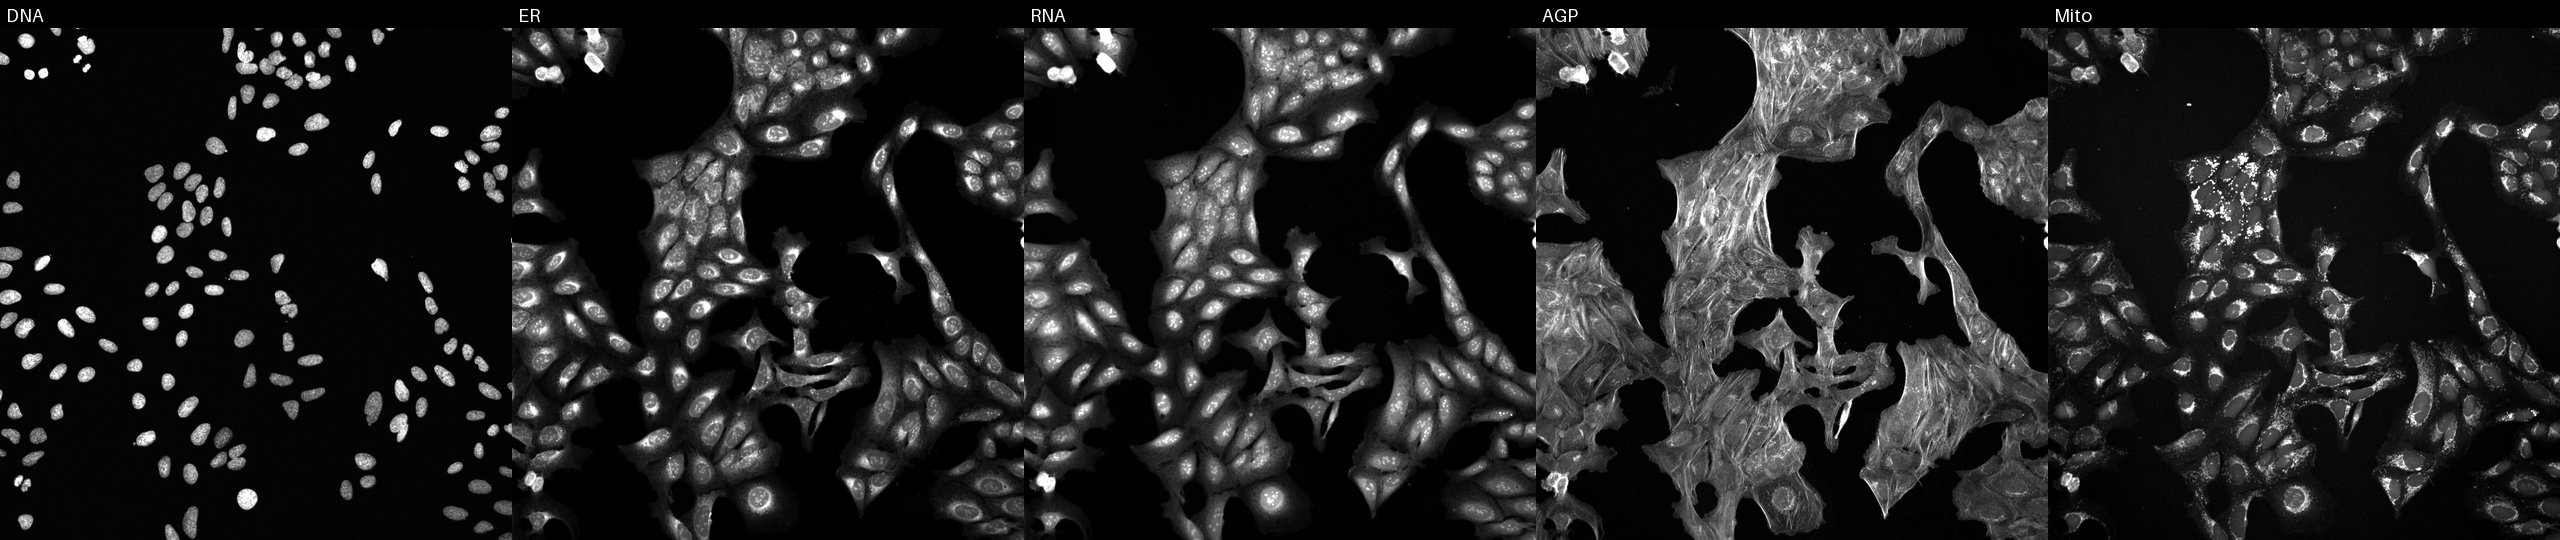
Channels (left→right): DNA (nuclei); ER (endoplasmic reticulum); RNA (nucleoli and cytoplasmic RNA); AGP (actin cytoskeleton, Golgi, and plasma membrane); Mito (mitochondria). U2OS osteosarcoma cells treated with a small-molecule compound (InChIKey IPSQZFUFAZGZPX-UHFFFAOYSA-N) [SMILES: CCn1nccc1CNC(=O)c1cc(-c2cccc(OC)c2)nc2c1c(C)nn2C]. Cell Painting assay, JUMP-CP dataset. Source 6, plate 110000293083, well A03.